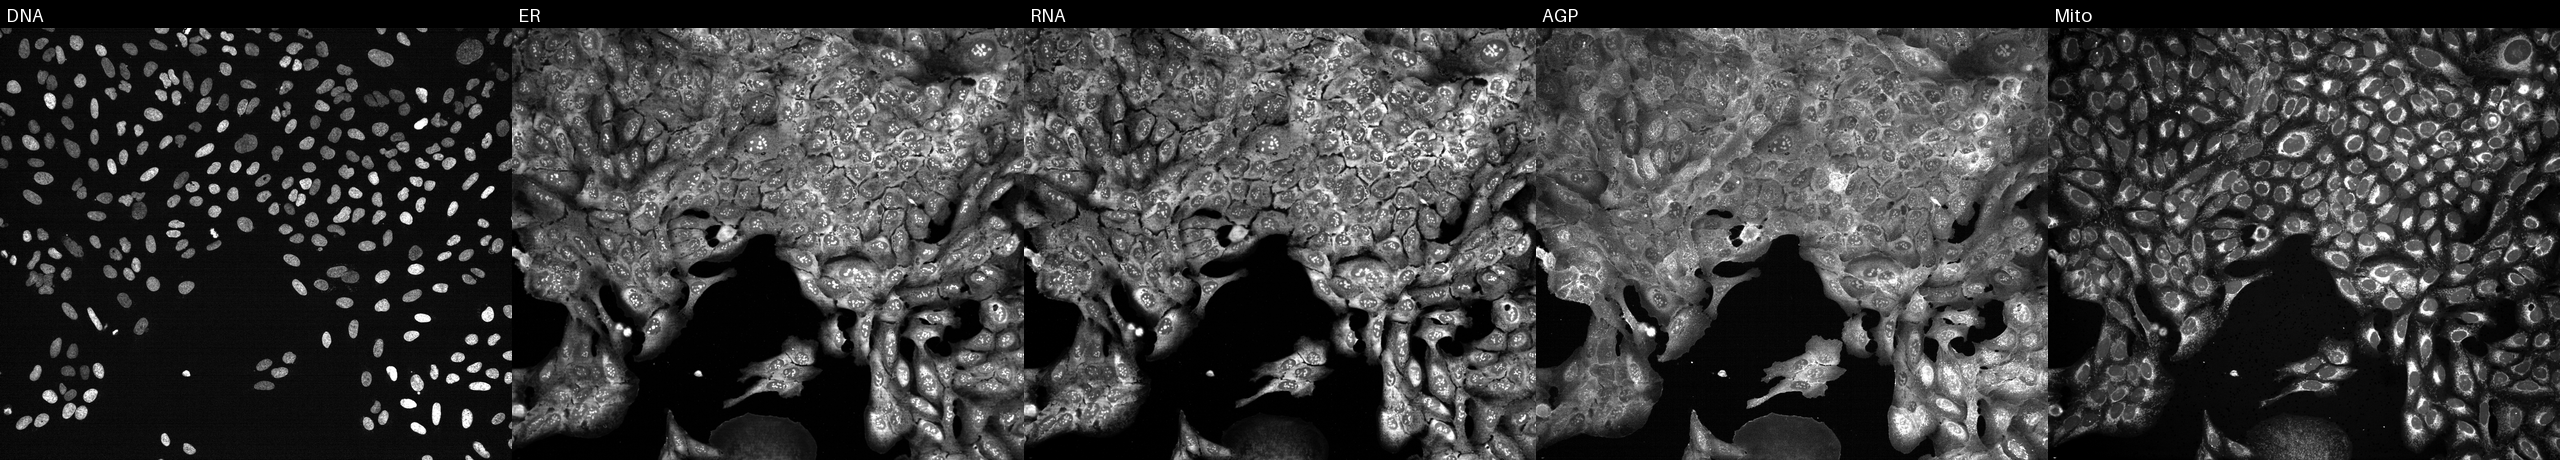
U2OS cells, Cell Painting assay, following CRISPR knockout of AKR7A2 (JUMP id JCP2022_800370). Panels show, left to right, DNA (nuclei); ER (endoplasmic reticulum); RNA (nucleoli and cytoplasmic RNA); AGP (actin cytoskeleton, Golgi, and plasma membrane); Mito (mitochondria). Each panel is percentile-stretched 16-bit fluorescence. Source 13, plate CP-CC9-R4-03, well B14.